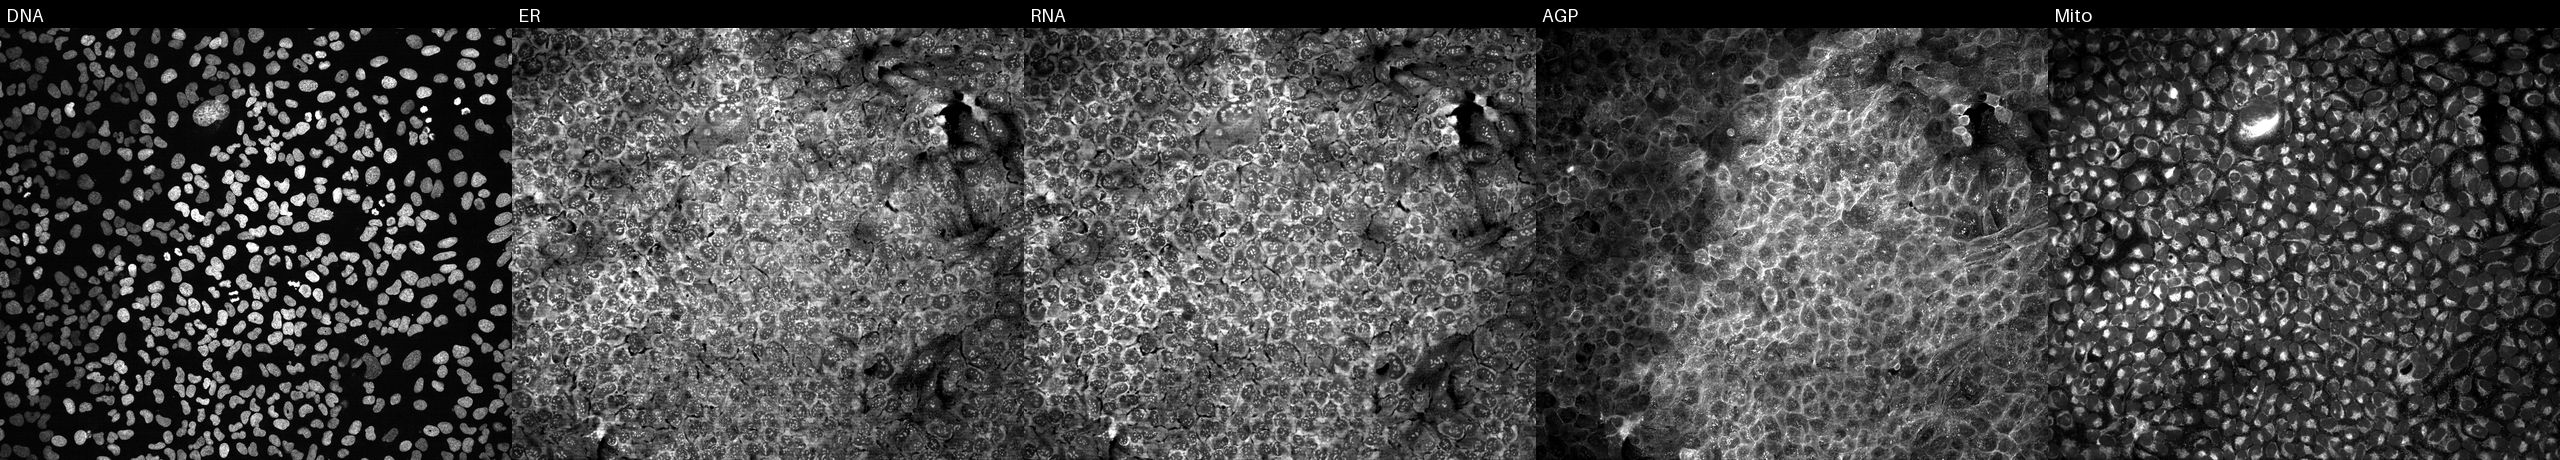
U2OS cells, Cell Painting assay, with no CRISPR guide (negative control) (JUMP id JCP2022_800001). The five panels, left to right, show DNA (nuclei); ER (endoplasmic reticulum); RNA (nucleoli and cytoplasmic RNA); AGP (actin cytoskeleton, Golgi, and plasma membrane); Mito (mitochondria). Each panel is percentile-stretched 16-bit fluorescence.